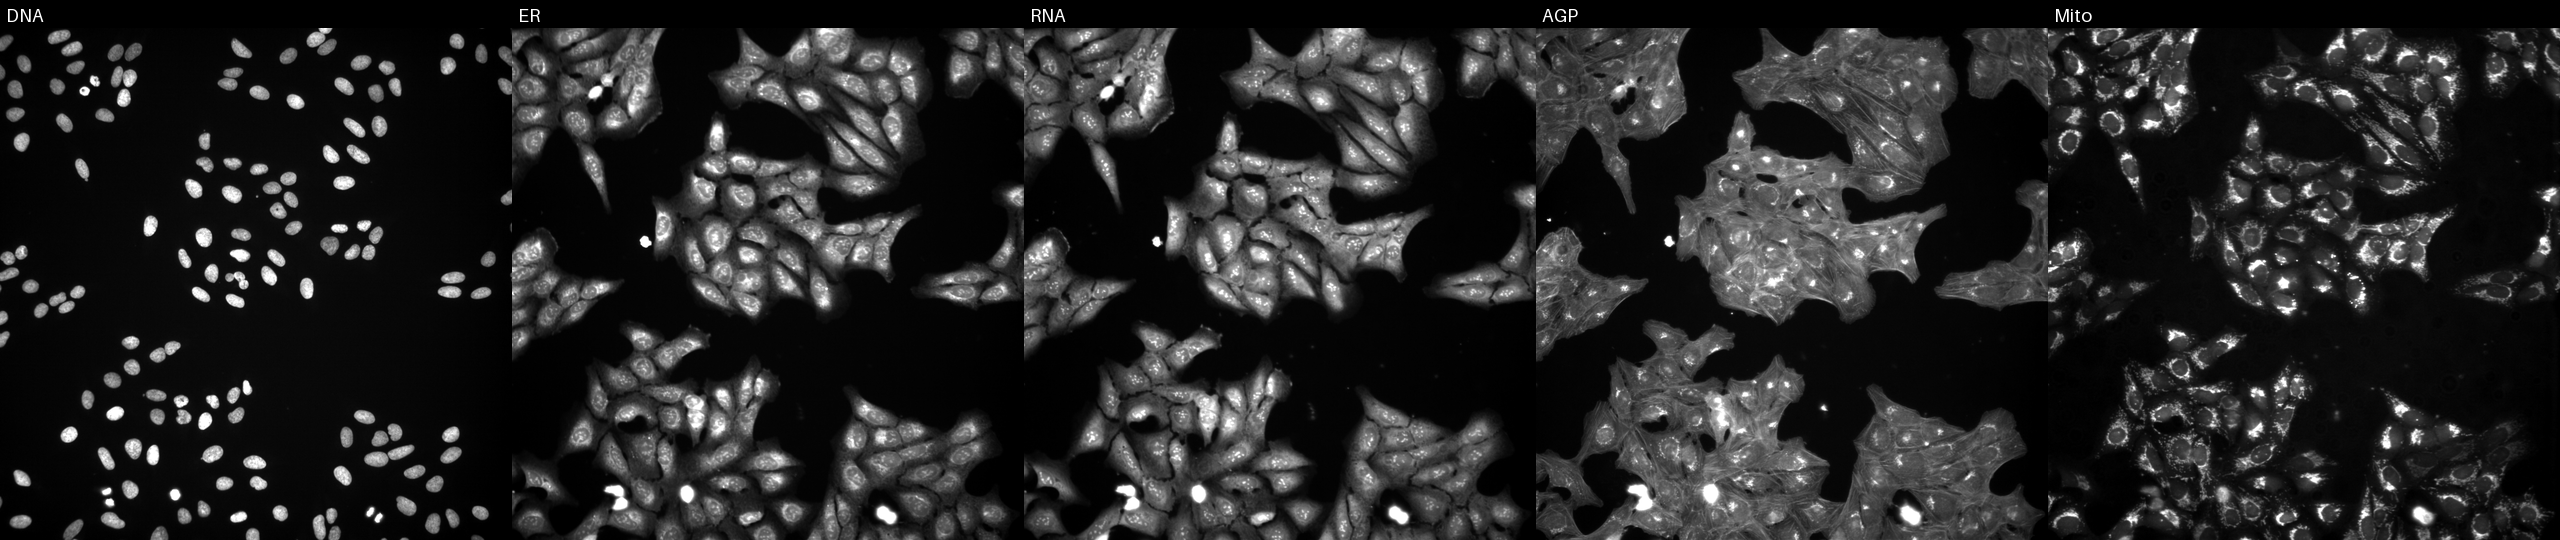
JUMP Cell Painting — COMPOUND plate. U2OS cells treated with a small-molecule compound (InChIKey DCMLVBLQTHKDMZ-UHFFFAOYSA-N) (JUMP id JCP2022_015046). Channels (left→right): Hoechst 33342, concanavalin A, SYTO 14, phalloidin and WGA, MitoTracker. Source 3, plate BR5867b3, well I22.